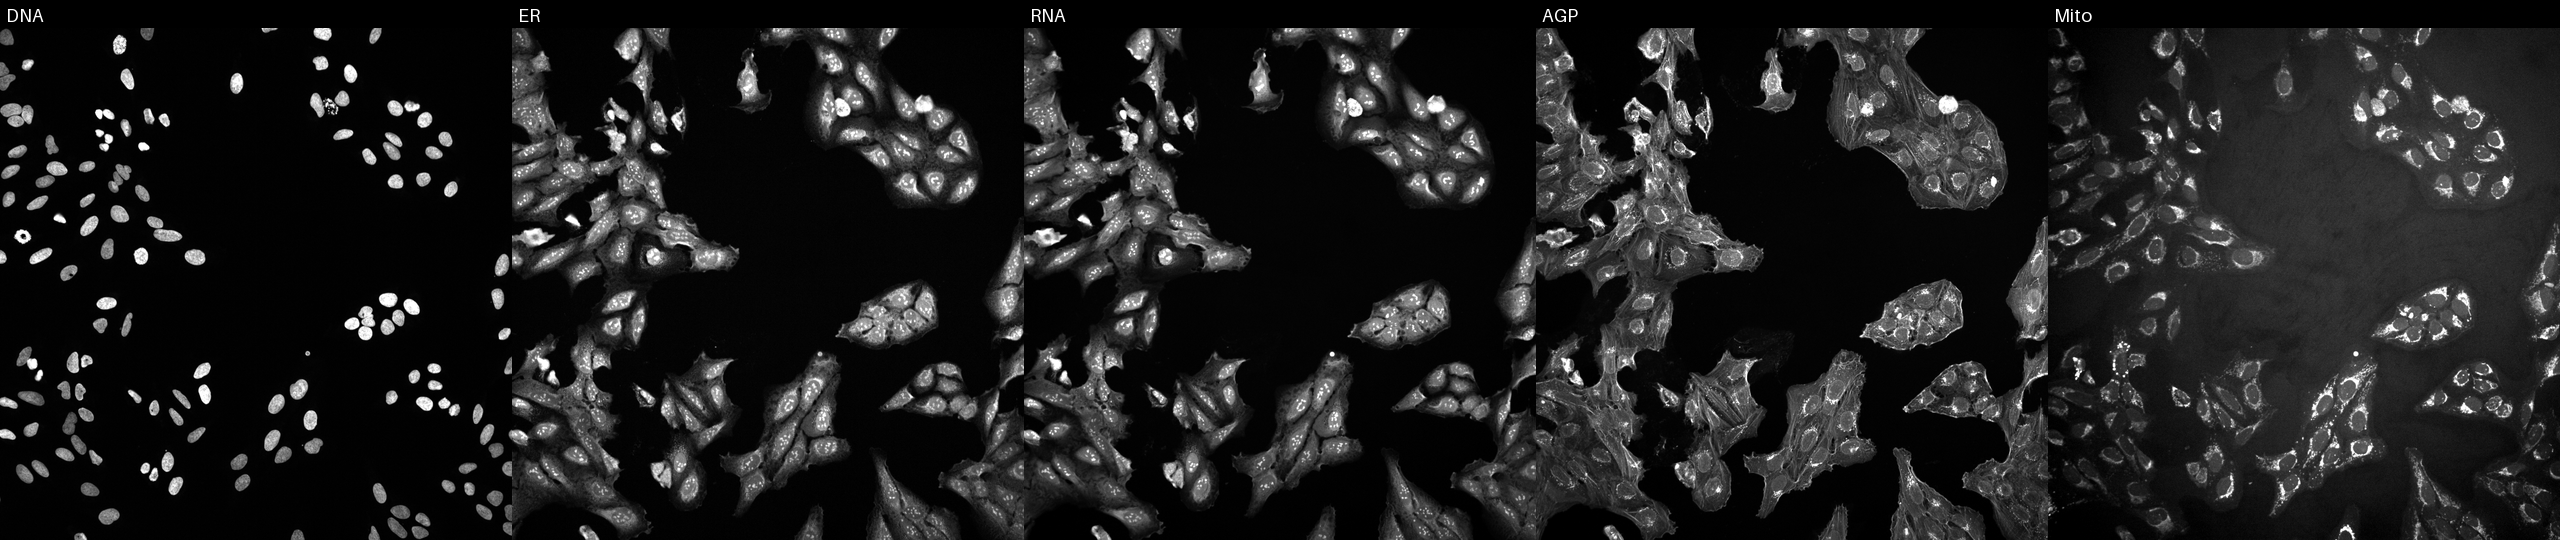
U2OS cells, Cell Painting assay, treated with aloxistatin (positive-control compound) (JUMP id JCP2022_085227). Panels show, left to right, DNA, ER, RNA, AGP, and Mito. Each panel is percentile-stretched 16-bit fluorescence.